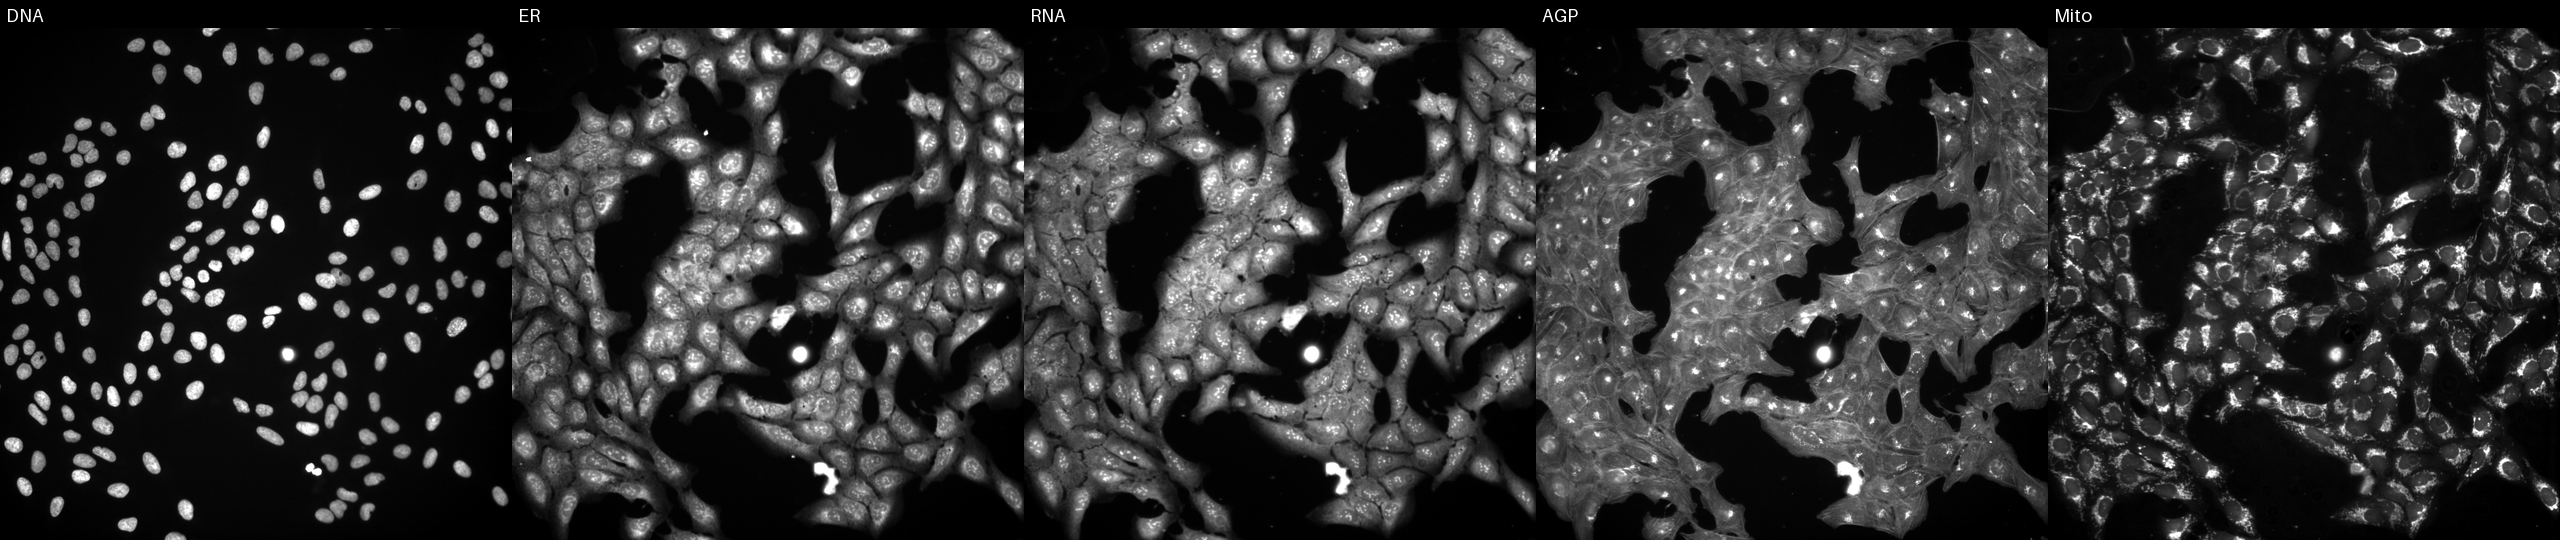
This image strip shows the five Cell Painting channels for a single field of U2OS cells treated with a small-molecule compound (InChIKey ZMDHDDQTCHDYQS-UHFFFAOYSA-N) [SMILES: Cc1ccc(C(=O)Cn2nnc3ccccc32)cc1] (JUMP id JCP2022_114210). The five panels, left to right, show Hoechst 33342, concanavalin A, SYTO 14, phalloidin and WGA, MitoTracker.